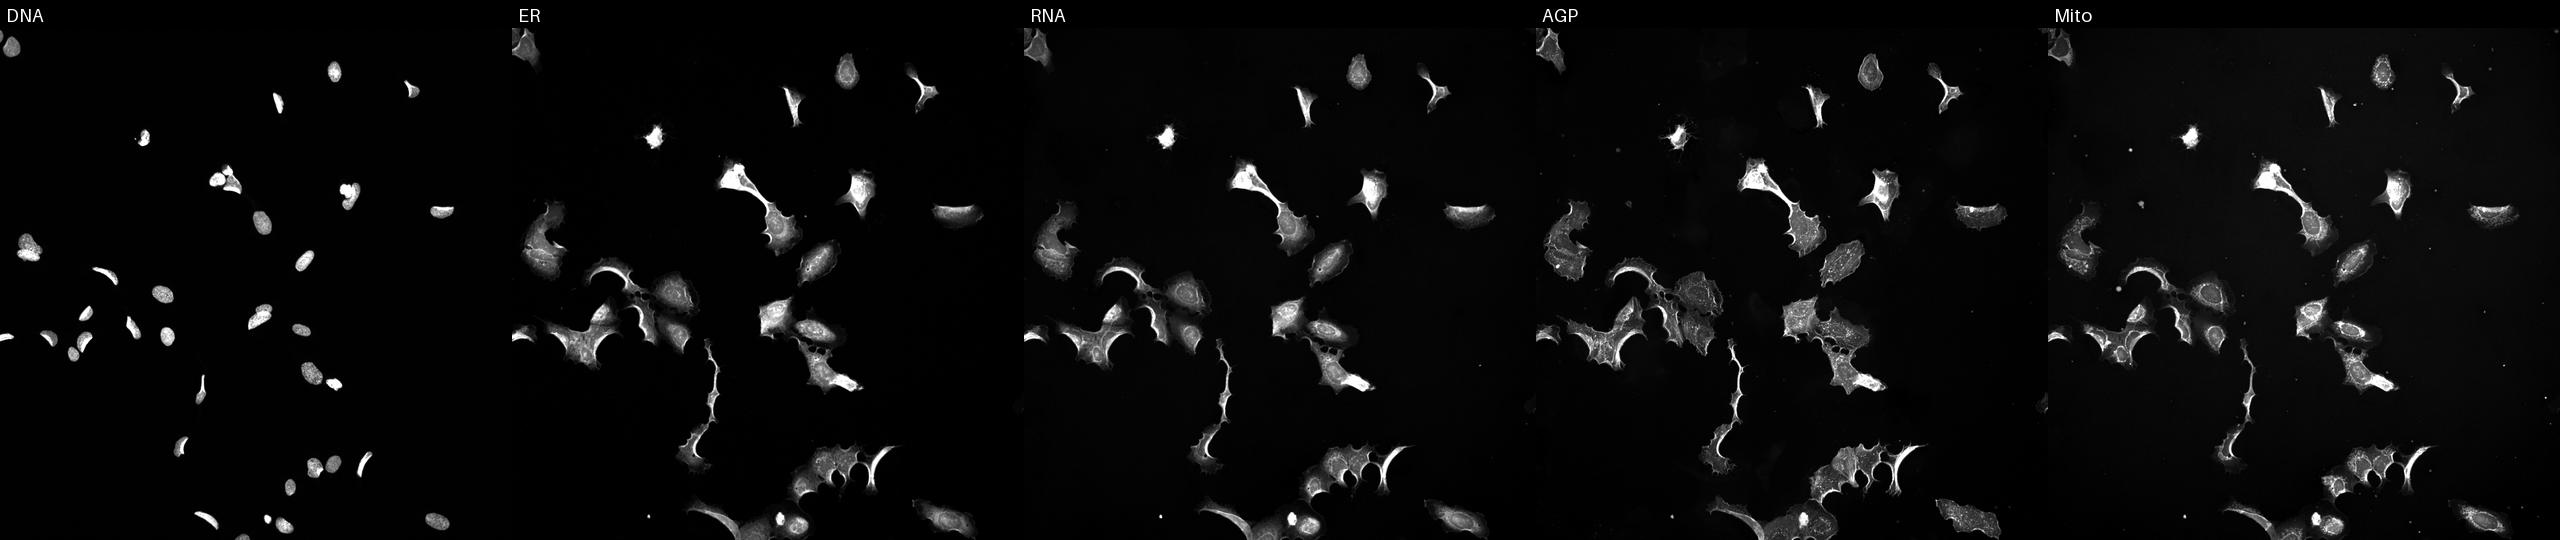
This image strip shows the five Cell Painting channels for a single field of U2OS cells perturbed with a small-molecule compound. The five panels, left to right, show DNA (nuclei); ER (endoplasmic reticulum); RNA (nucleoli and cytoplasmic RNA); AGP (actin cytoskeleton, Golgi, and plasma membrane); Mito (mitochondria). Source 5, plate ACPJUM051, well G14.